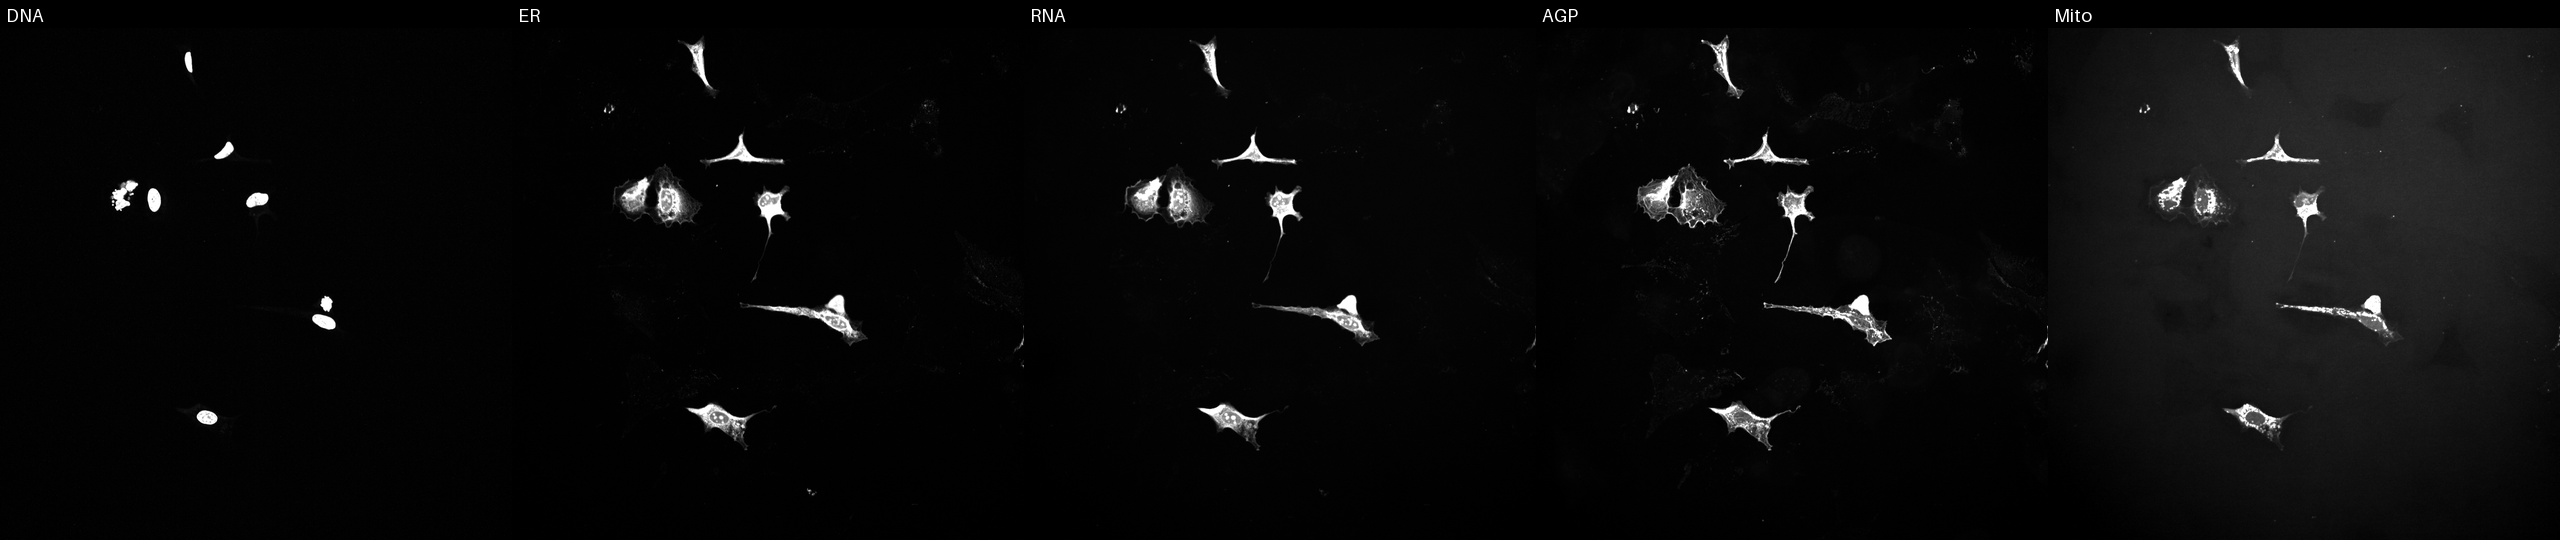
U2OS cells, Cell Painting assay, perturbed with a small-molecule compound (JUMP id JCP2022_105442). Channels (left→right): DNA (nuclei); ER (endoplasmic reticulum); RNA (nucleoli and cytoplasmic RNA); AGP (actin cytoskeleton, Golgi, and plasma membrane); Mito (mitochondria). Each panel is percentile-stretched 16-bit fluorescence. Source 10, plate Dest210727-153003, well D07.